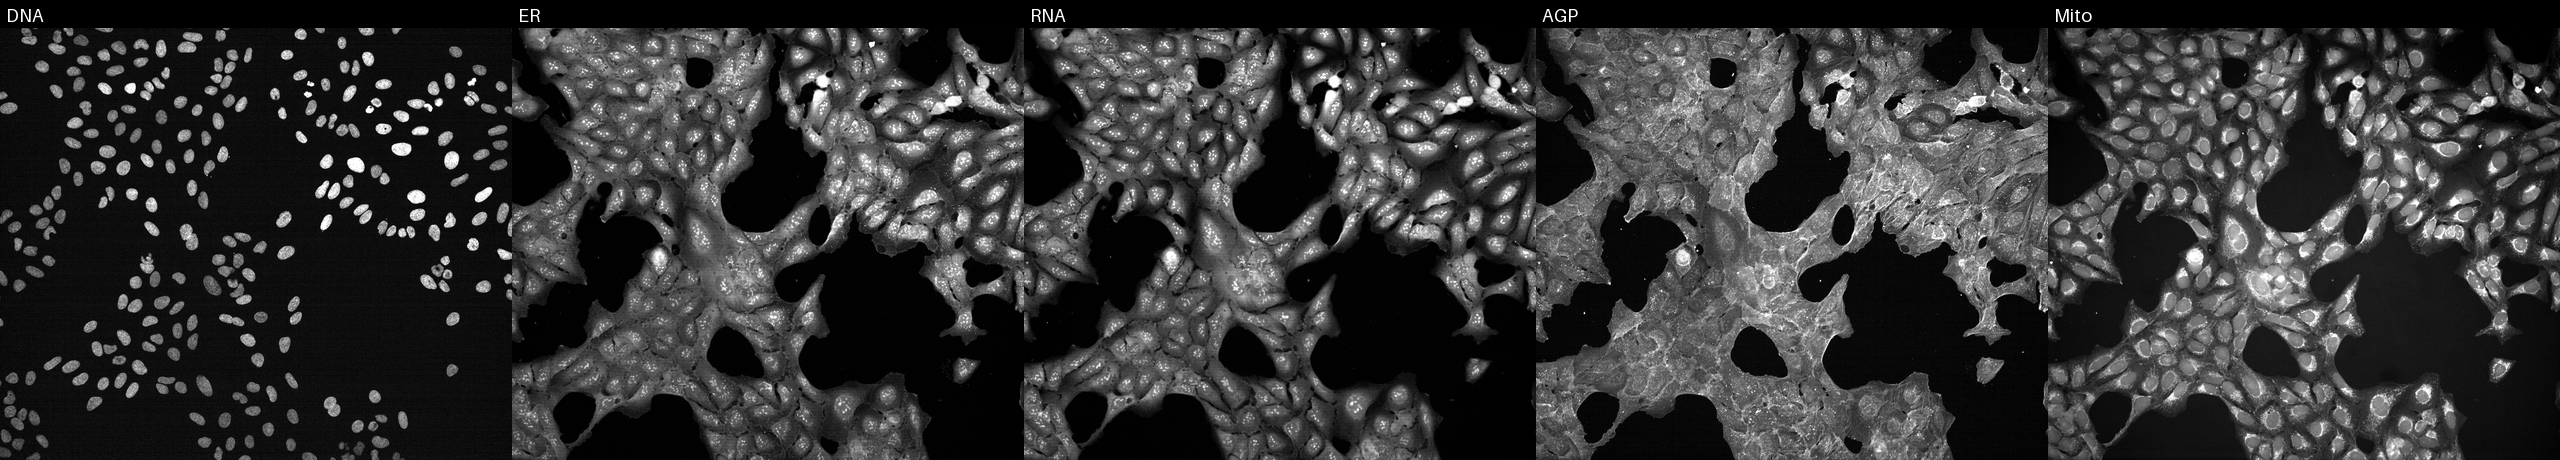
This image strip shows the five Cell Painting channels for a single field of U2OS cells treated with a small-molecule compound [SMILES: NNC(=O)CSc1nc2scc(-c3ccccc3)c2c(=O)n1-c1ccccc1]. Panels show, left to right, DNA, ER, RNA, AGP, and Mito.